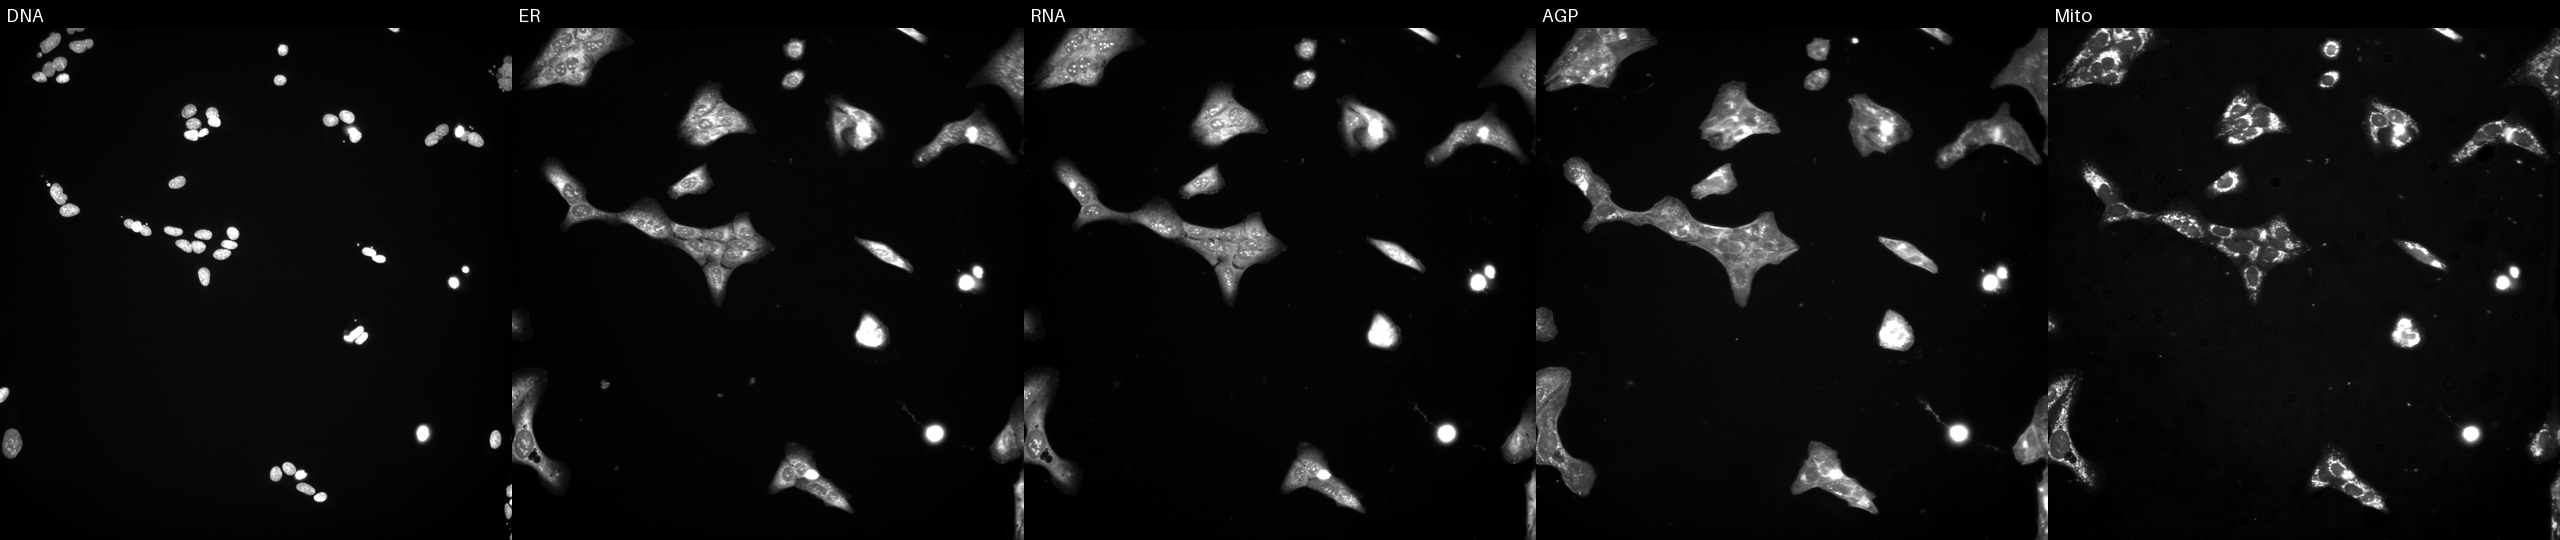
This image strip shows the five Cell Painting channels for a single field of U2OS cells treated with a small-molecule compound. Panels show, left to right, DNA, ER, RNA, AGP, and Mito. Source 3, plate JCPQC052, well M22.